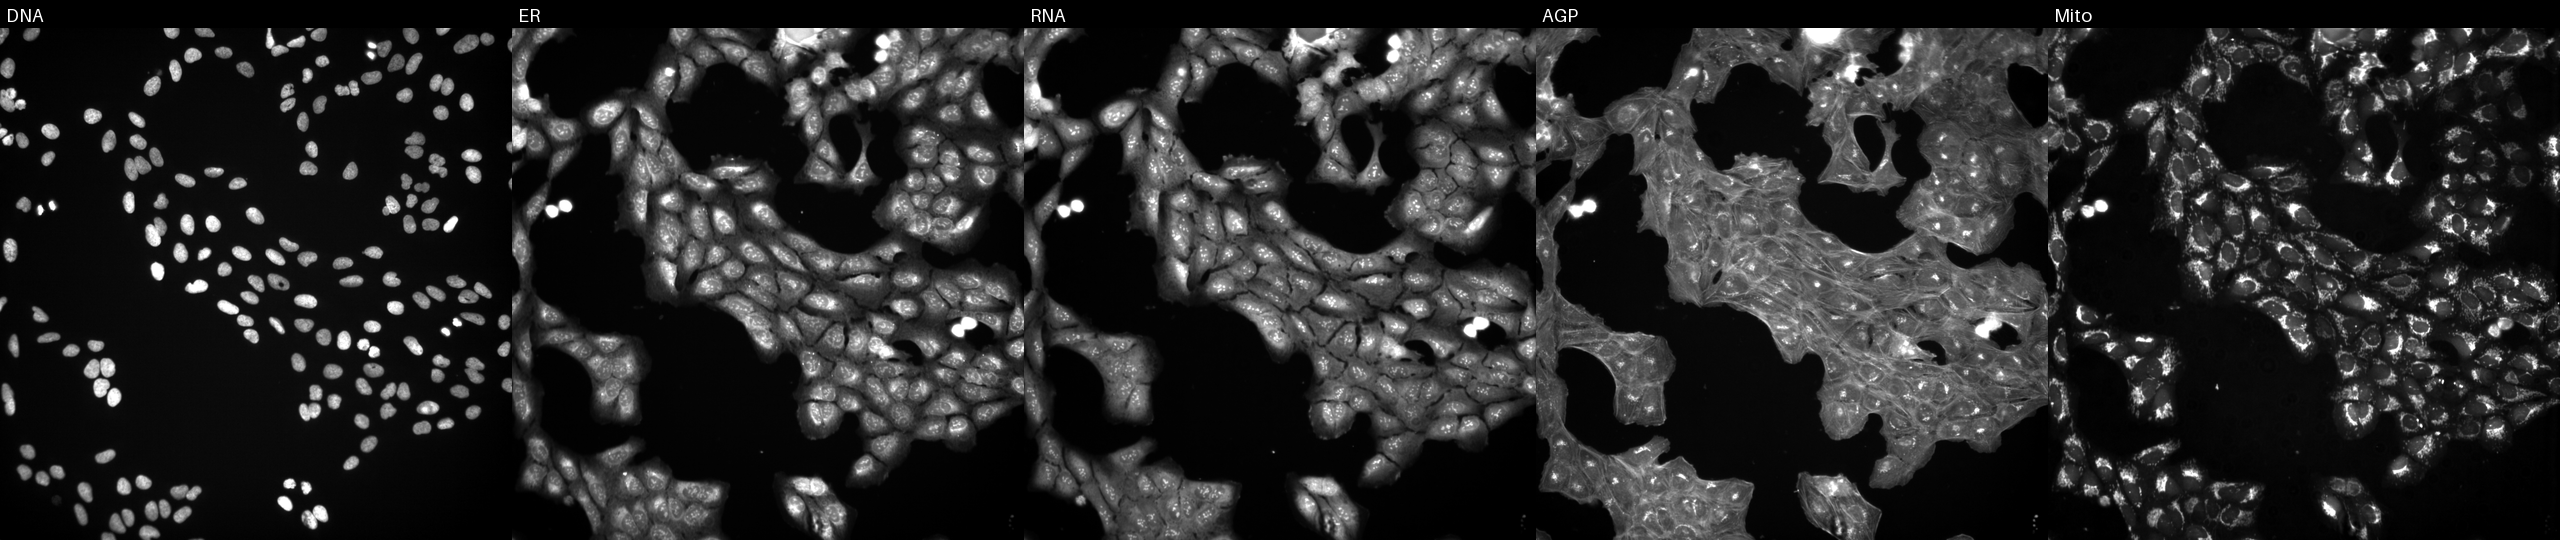
This image strip shows the five Cell Painting channels for a single field of U2OS cells treated with a small-molecule compound (InChIKey JFUIMTGOQCQTPF-UHFFFAOYSA-N). The five panels, left to right, show Hoechst 33342, concanavalin A, SYTO 14, phalloidin and WGA, MitoTracker.